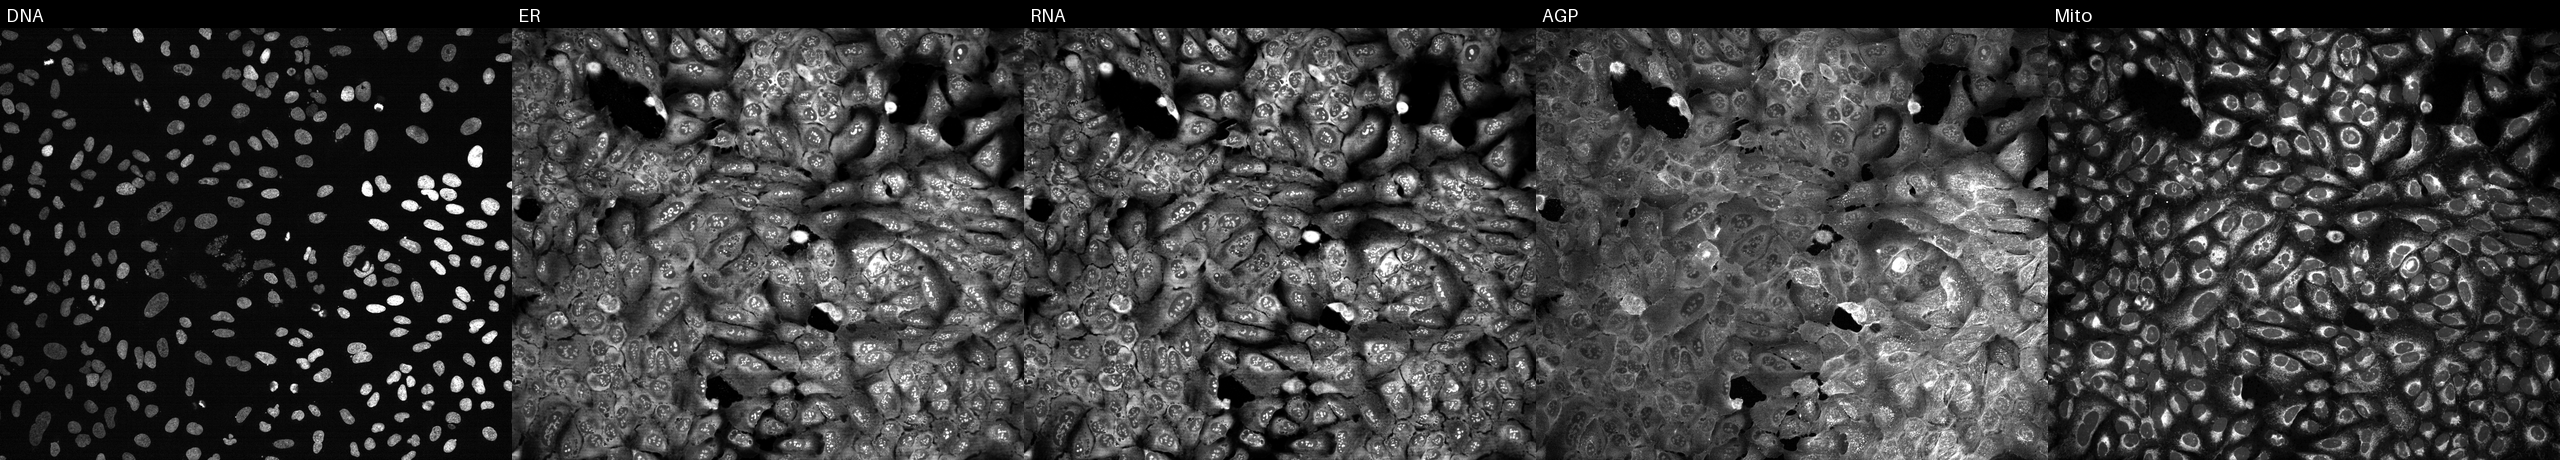
JUMP Cell Painting — CRISPR plate. U2OS cells with HSP90AA1 knocked out by CRISPR. The five panels, left to right, show Hoechst 33342, concanavalin A, SYTO 14, phalloidin and WGA, MitoTracker.